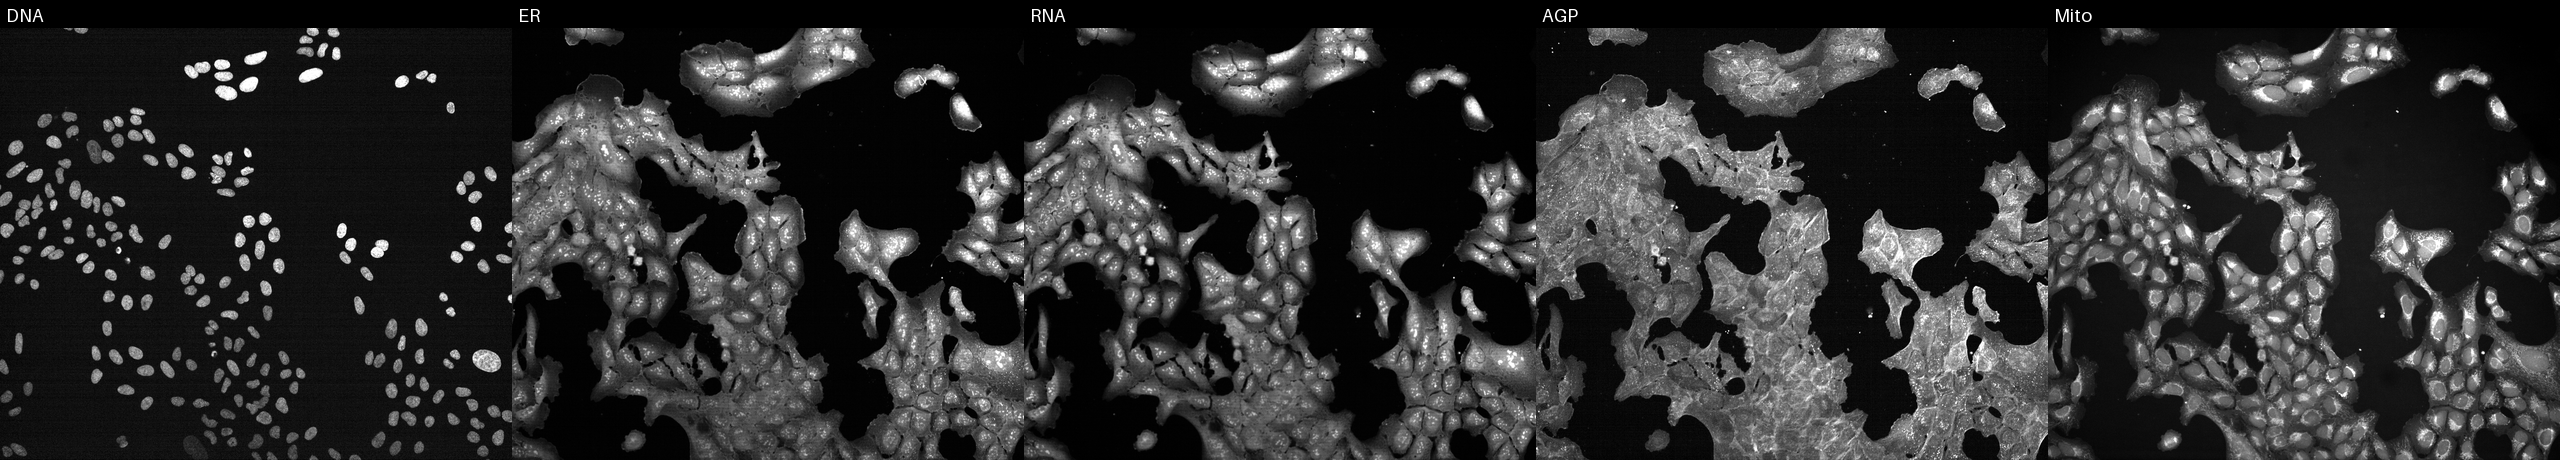
This image strip shows the five Cell Painting channels for a single field of U2OS cells exposed to DMSO alone as a negative control (JUMP id JCP2022_033924). From left to right: Hoechst 33342, concanavalin A, SYTO 14, phalloidin and WGA, MitoTracker.